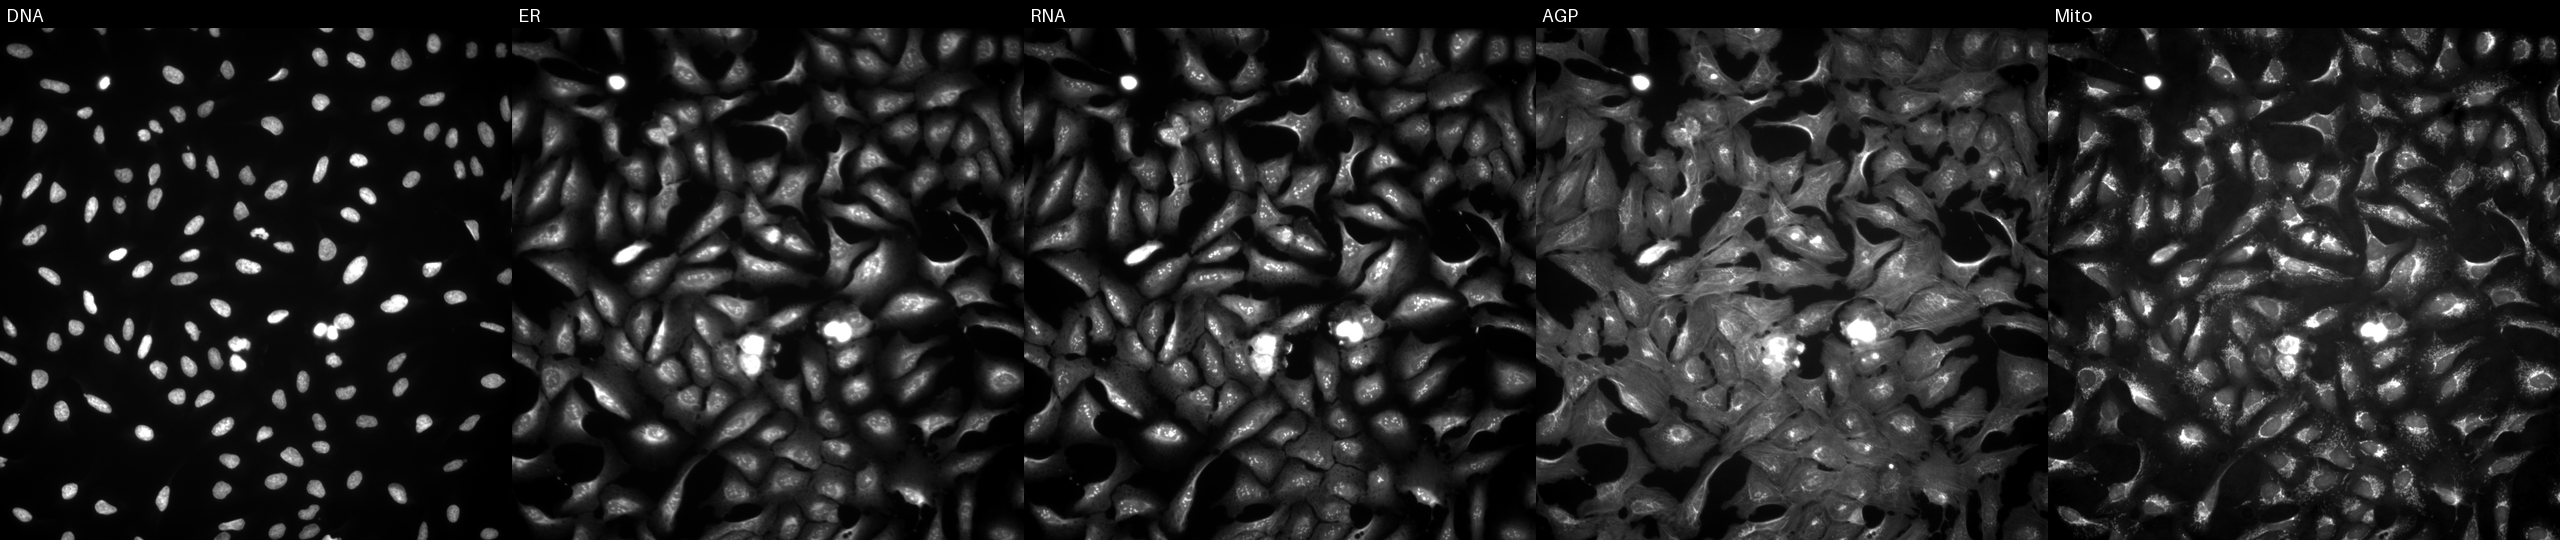
JUMP Cell Painting — ORF plate. U2OS cells overexpressing TTLL9 via ORF transduction. Panels show, left to right, DNA (nuclei); ER (endoplasmic reticulum); RNA (nucleoli and cytoplasmic RNA); AGP (actin cytoskeleton, Golgi, and plasma membrane); Mito (mitochondria). Source 4, plate BR00123509, well G10.